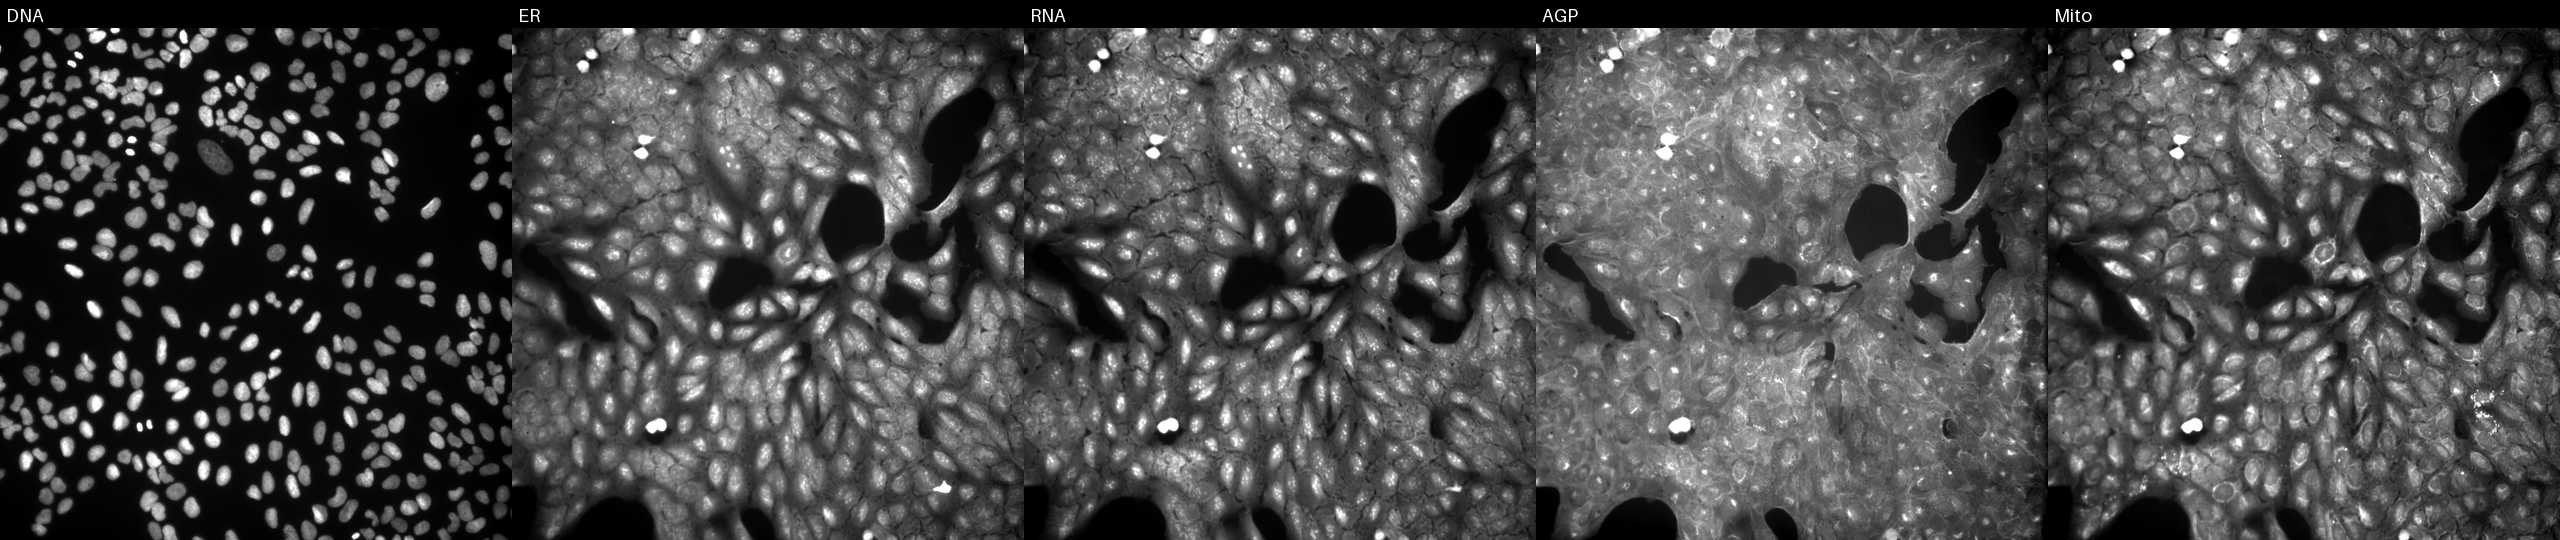
The five panels, left to right, show Hoechst 33342, concanavalin A, SYTO 14, phalloidin and WGA, MitoTracker. U2OS osteosarcoma cells perturbed with a small-molecule compound (InChIKey SSAMOHSTUJFQFP-UHFFFAOYSA-N). Cell Painting assay, JUMP-CP dataset. Source 9, plate GR00003381, well F40.